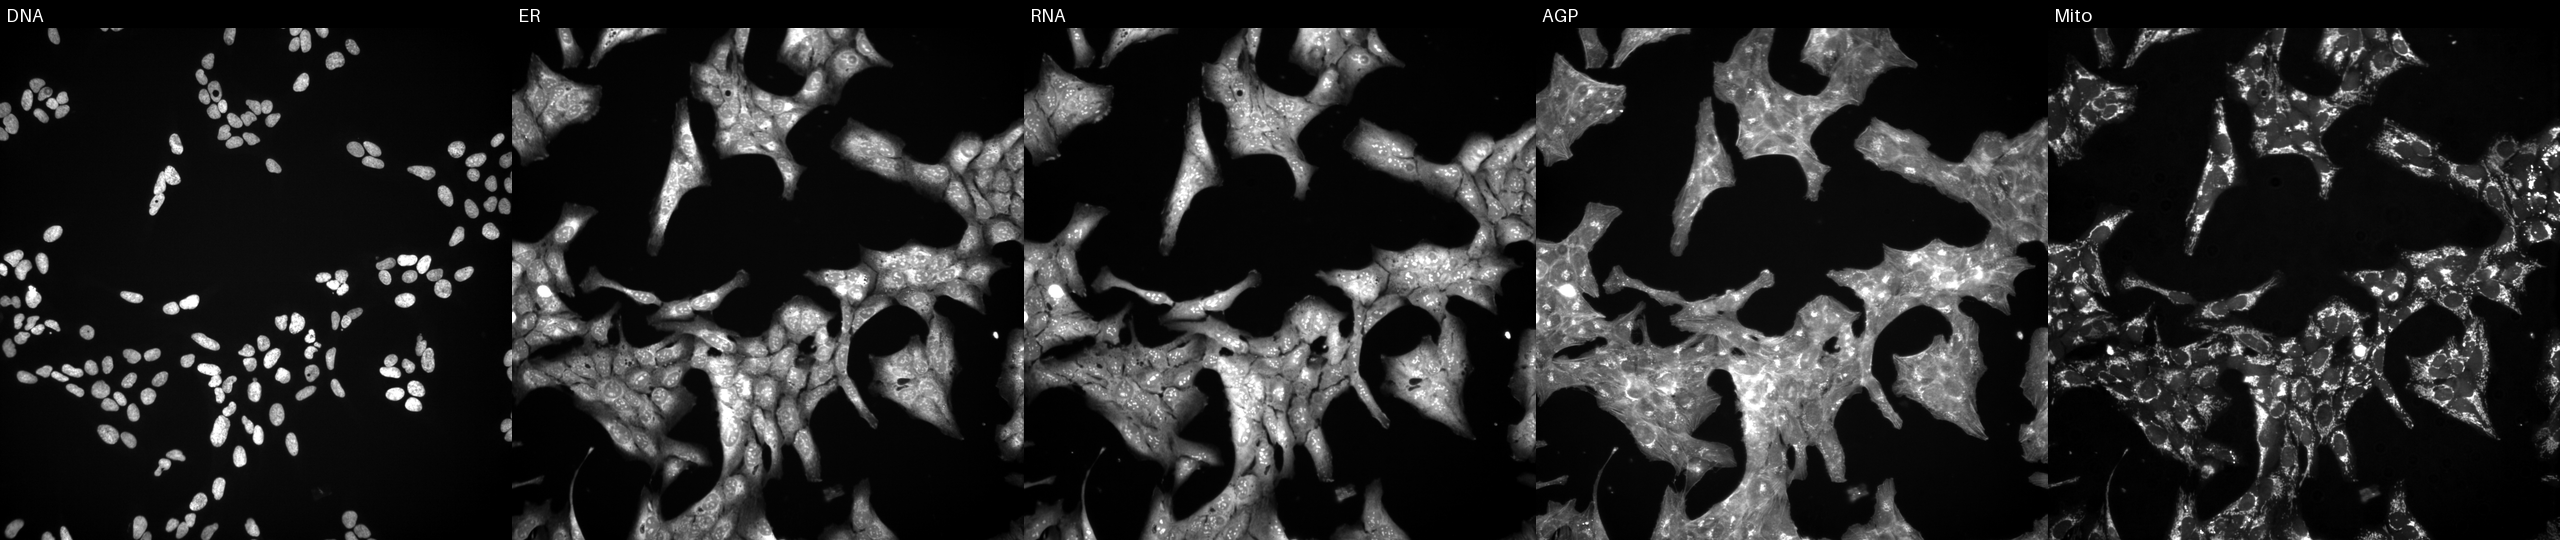
From left to right: Hoechst 33342, concanavalin A, SYTO 14, phalloidin and WGA, MitoTracker. U2OS osteosarcoma cells exposed to a small-molecule compound (InChIKey CDMGBJANTYXAIV-UHFFFAOYSA-N). Cell Painting assay, JUMP-CP dataset.